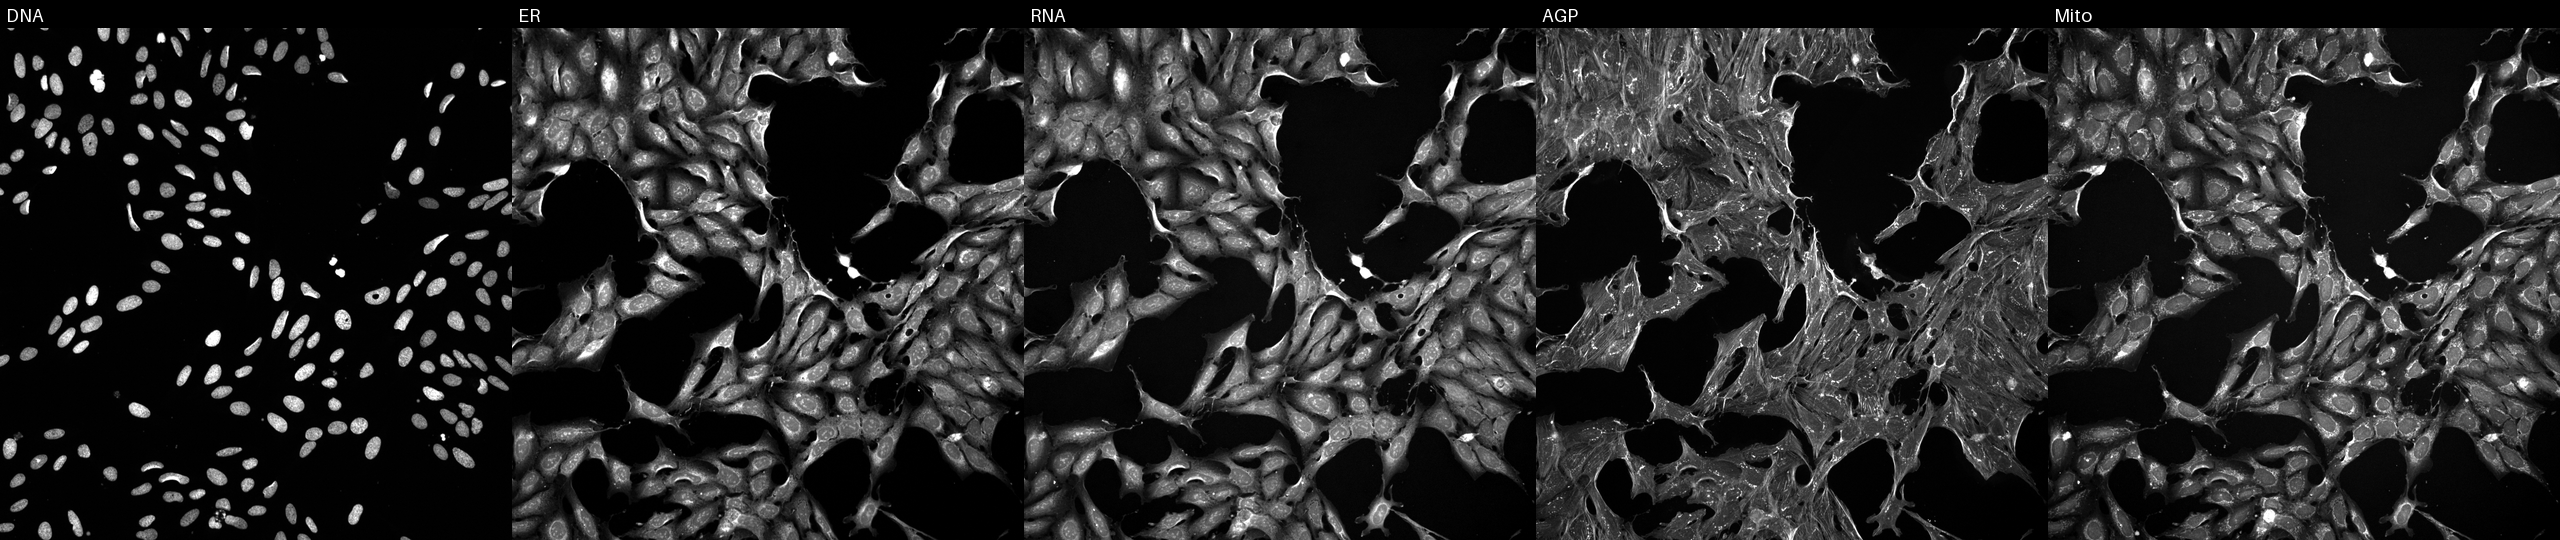
This image strip shows the five Cell Painting channels for a single field of U2OS cells perturbed with a small-molecule compound (JUMP id JCP2022_043287). Channels (left→right): Hoechst 33342, concanavalin A, SYTO 14, phalloidin and WGA, MitoTracker. Source 5, plate ACPJUM032, well M23.